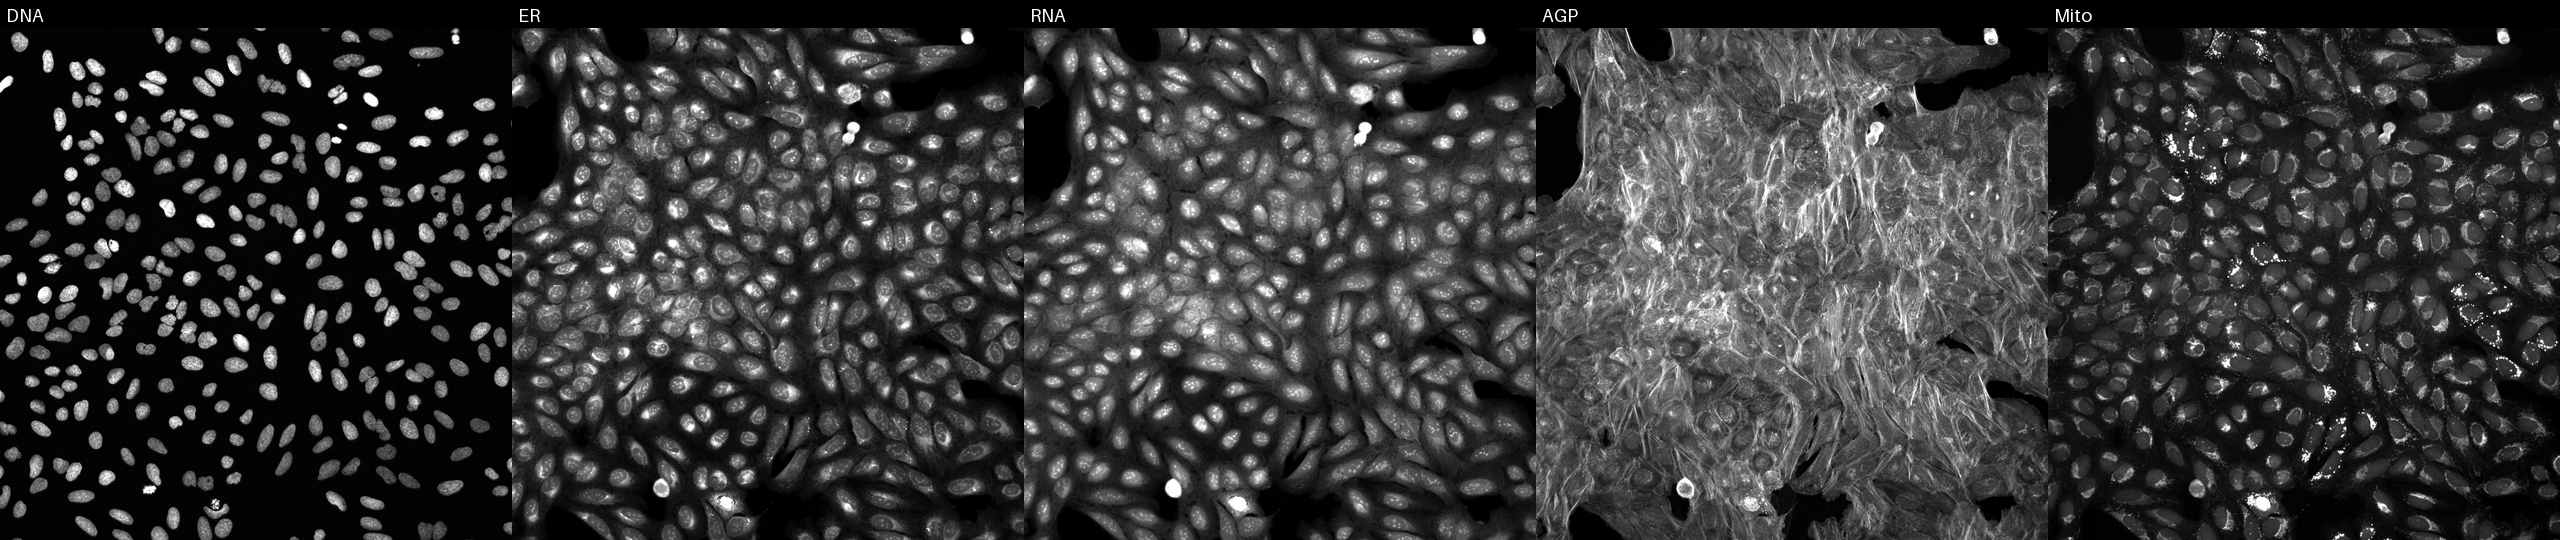
From left to right: Hoechst 33342, concanavalin A, SYTO 14, phalloidin and WGA, MitoTracker. U2OS osteosarcoma cells exposed to a small-molecule compound (InChIKey VXTKBSLQTVVCJE-UHFFFAOYSA-N). Cell Painting assay, JUMP-CP dataset. Source 6, plate 110000293082, well F08.